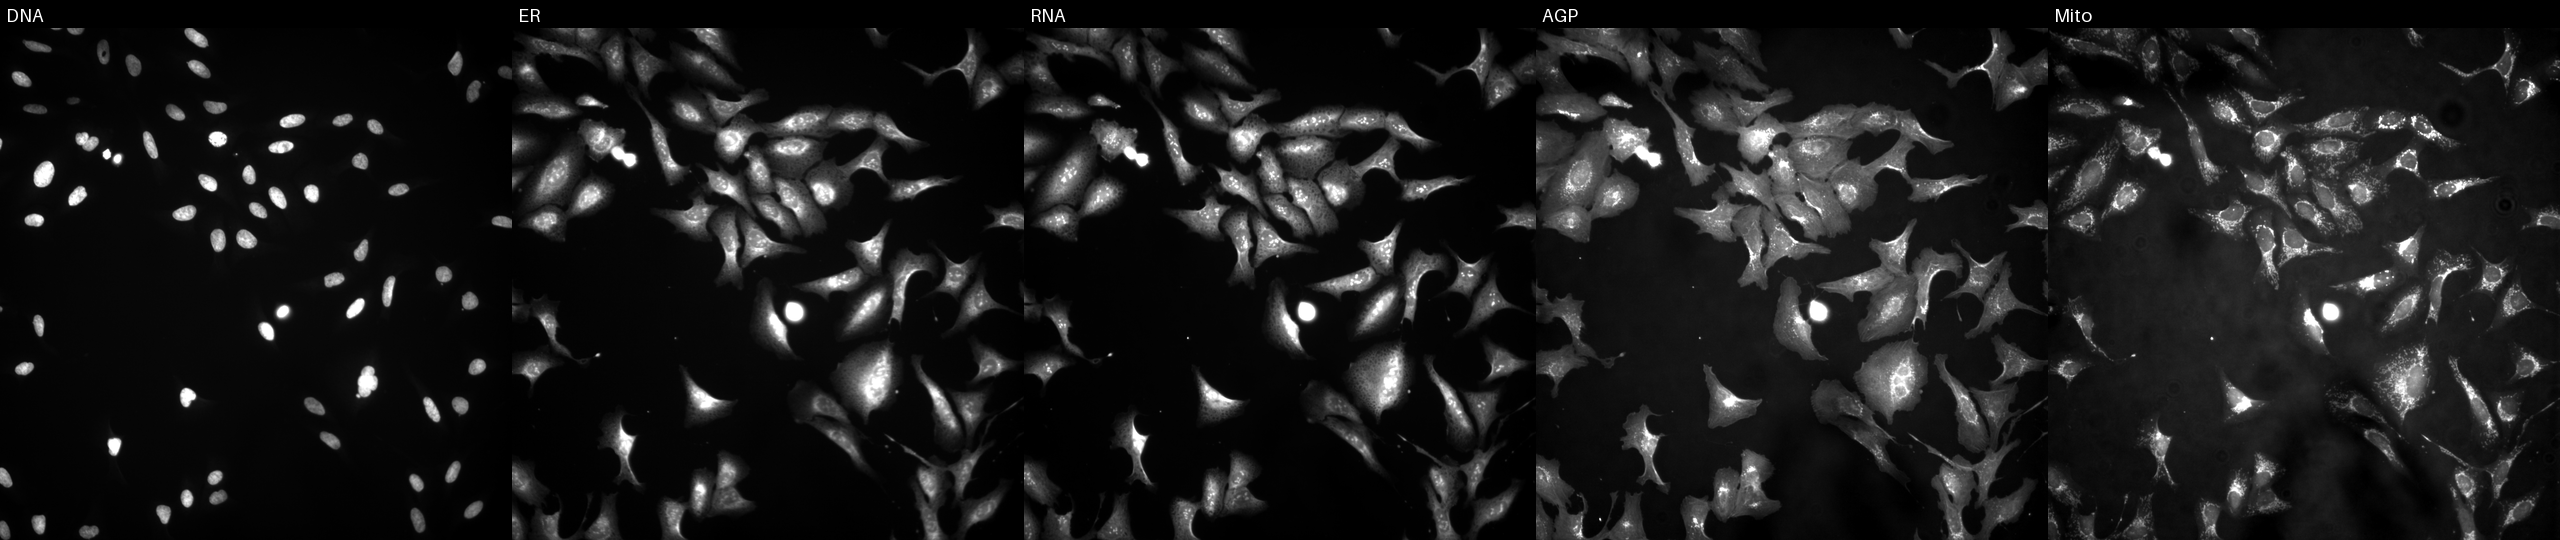
JUMP Cell Painting — ORF plate. U2OS cells with RNF113A overexpressed (ORF). Panels show, left to right, DNA (nuclei); ER (endoplasmic reticulum); RNA (nucleoli and cytoplasmic RNA); AGP (actin cytoskeleton, Golgi, and plasma membrane); Mito (mitochondria). Source 4, plate BR00121543, well N13.